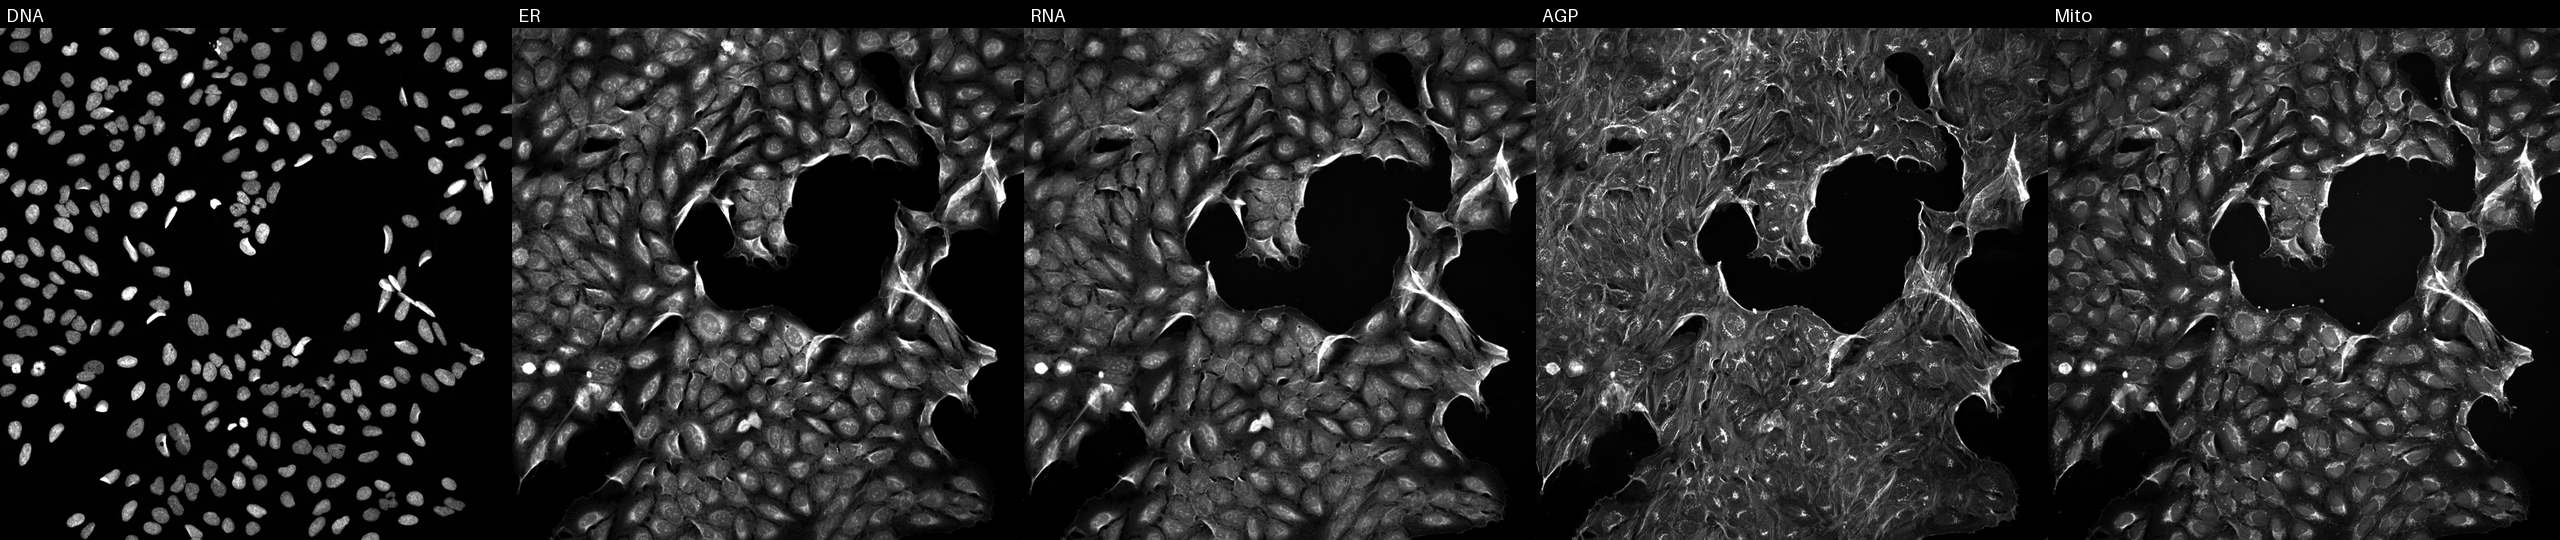
High-content fluorescence microscopy (Cell Painting). Cell line: U2OS. Perturbation: perturbed with a small-molecule compound [SMILES: CC1(C)CNc2cc(NC(=O)c3ccc[nH]c3=NCc3ccncc3)ccc21]. Panels show, left to right, Hoechst 33342, concanavalin A, SYTO 14, phalloidin and WGA, MitoTracker.